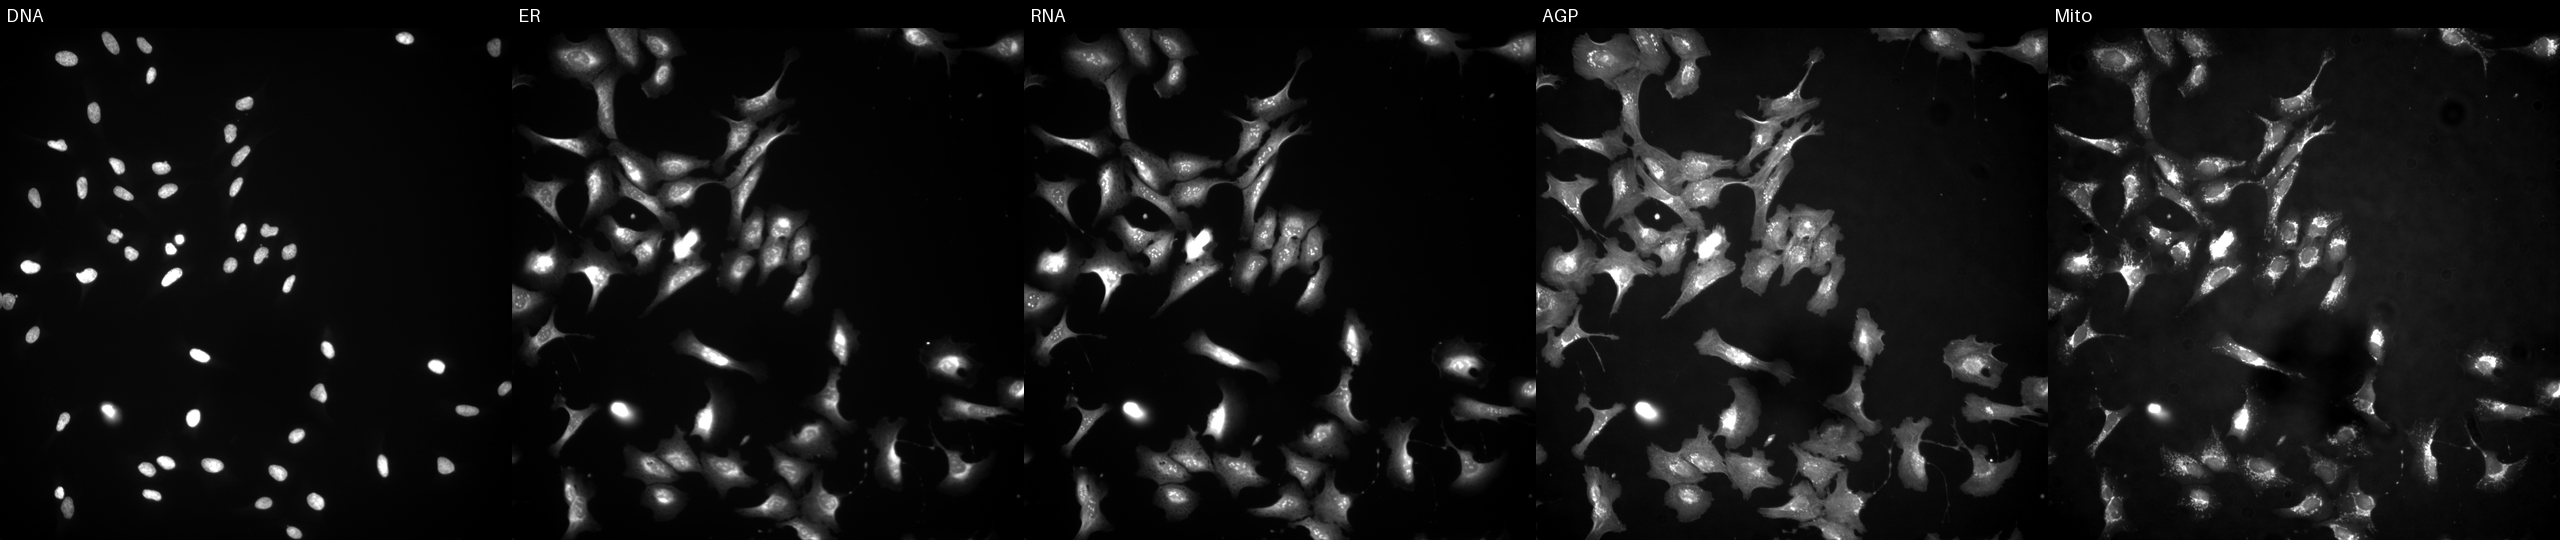
Five-channel Cell Painting image of U2OS cells with TXLNB overexpressed (ORF). Panels show, left to right, Hoechst 33342, concanavalin A, SYTO 14, phalloidin and WGA, MitoTracker. Source 4, plate BR00124790, well O08.